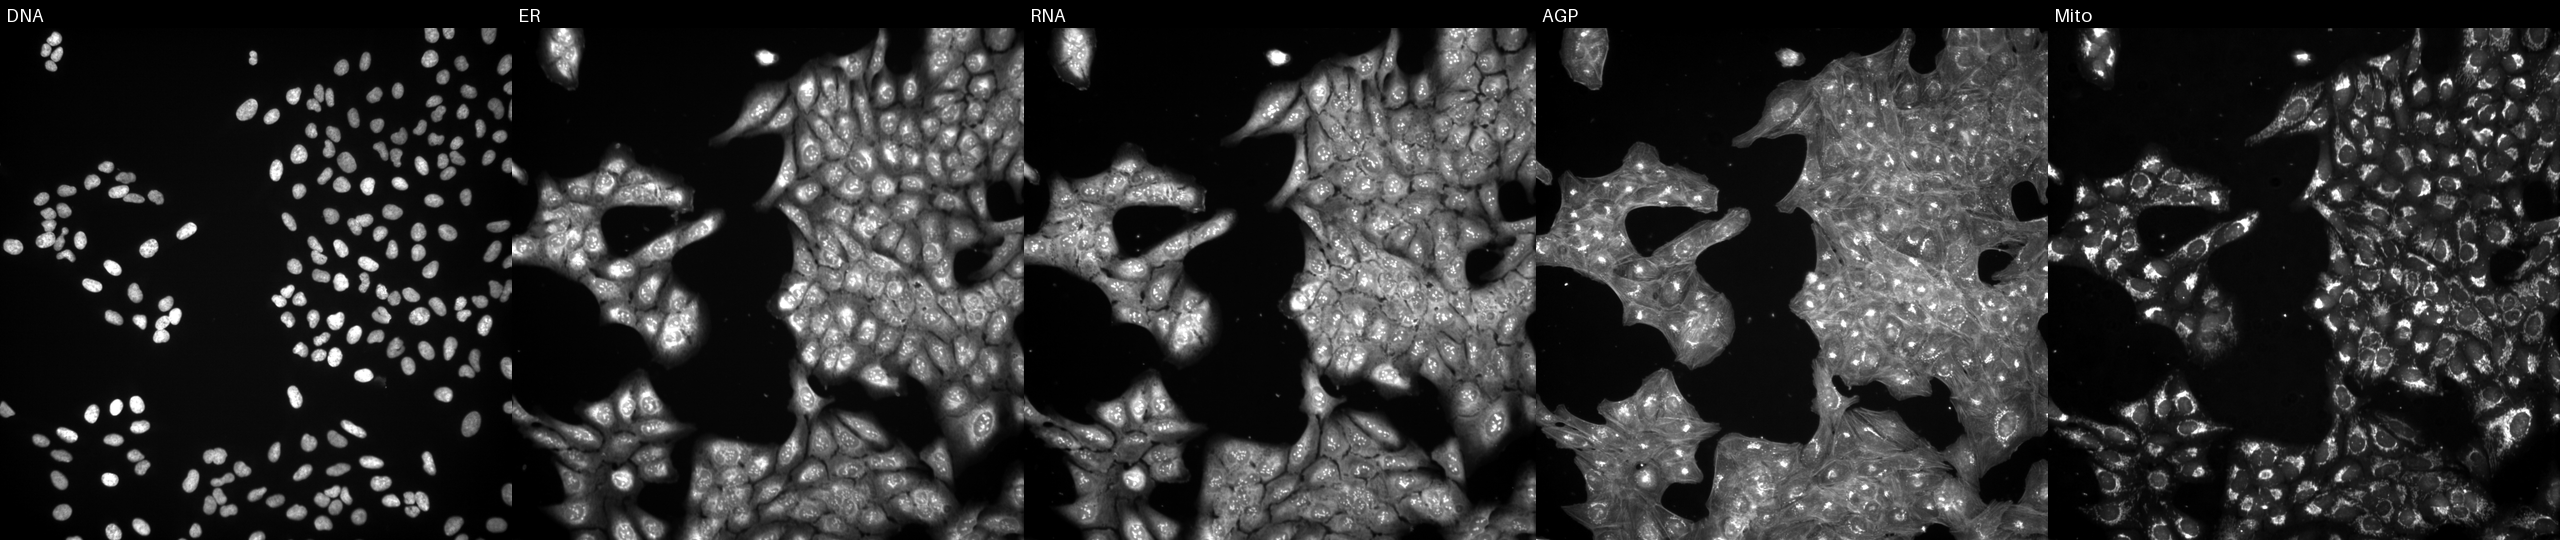
Panels show, left to right, DNA, ER, RNA, AGP, and Mito. U2OS osteosarcoma cells perturbed with a small-molecule compound (InChIKey CKTSBUTUHBMZGZ-UHFFFAOYSA-N). Cell Painting assay, JUMP-CP dataset.